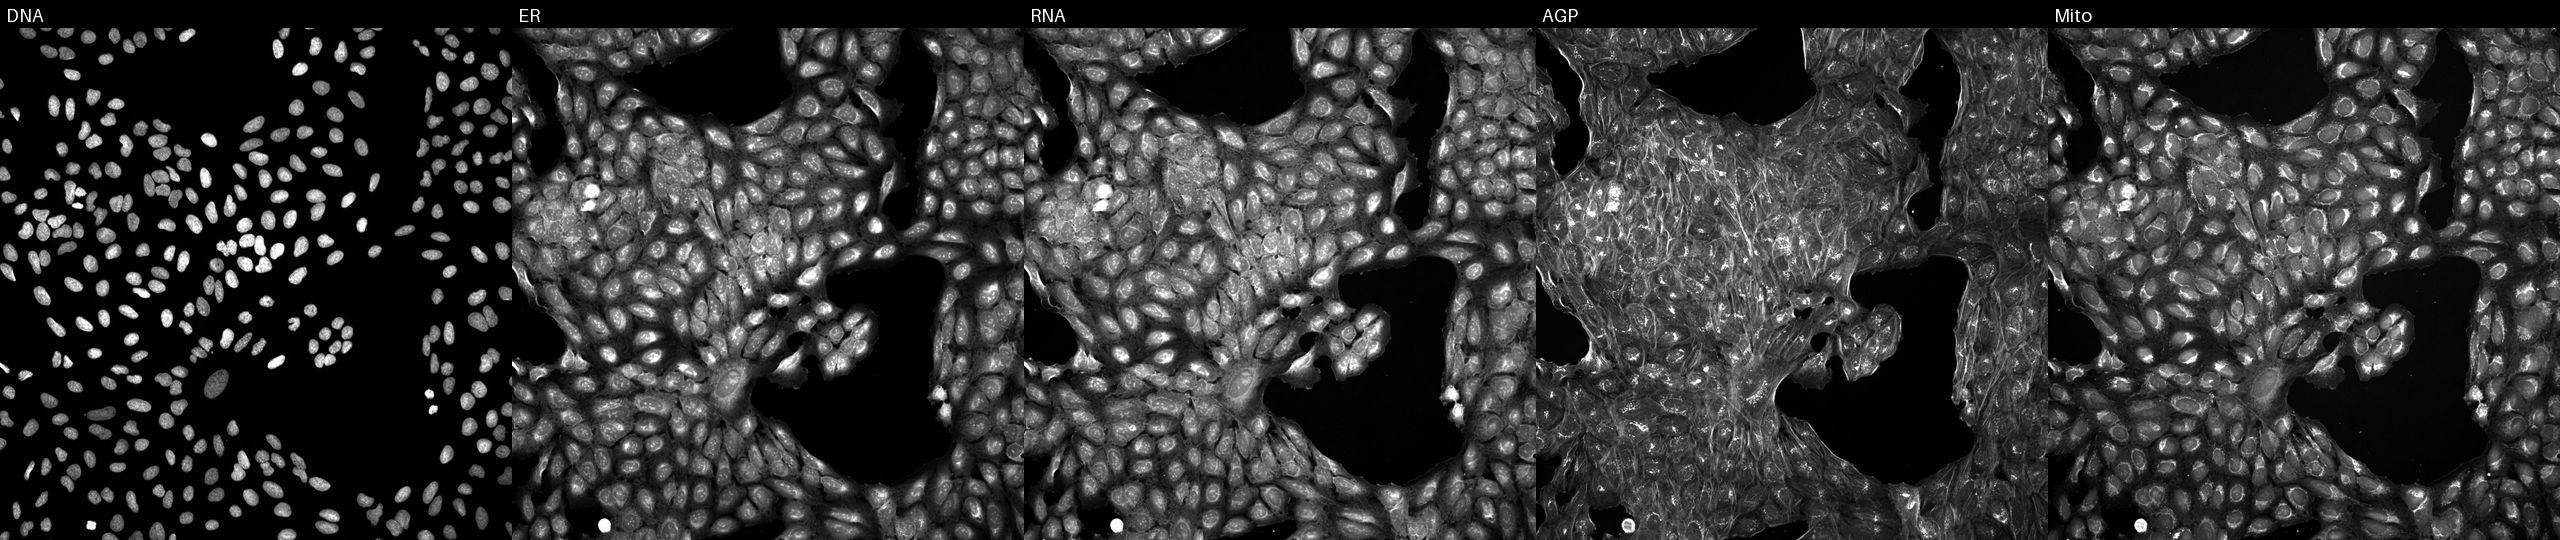
JUMP Cell Painting — COMPOUND plate. U2OS cells treated with a small-molecule compound (InChIKey BXYVYKRRENQFPZ-UHFFFAOYSA-N). Channels (left→right): DNA (nuclei); ER (endoplasmic reticulum); RNA (nucleoli and cytoplasmic RNA); AGP (actin cytoskeleton, Golgi, and plasma membrane); Mito (mitochondria).